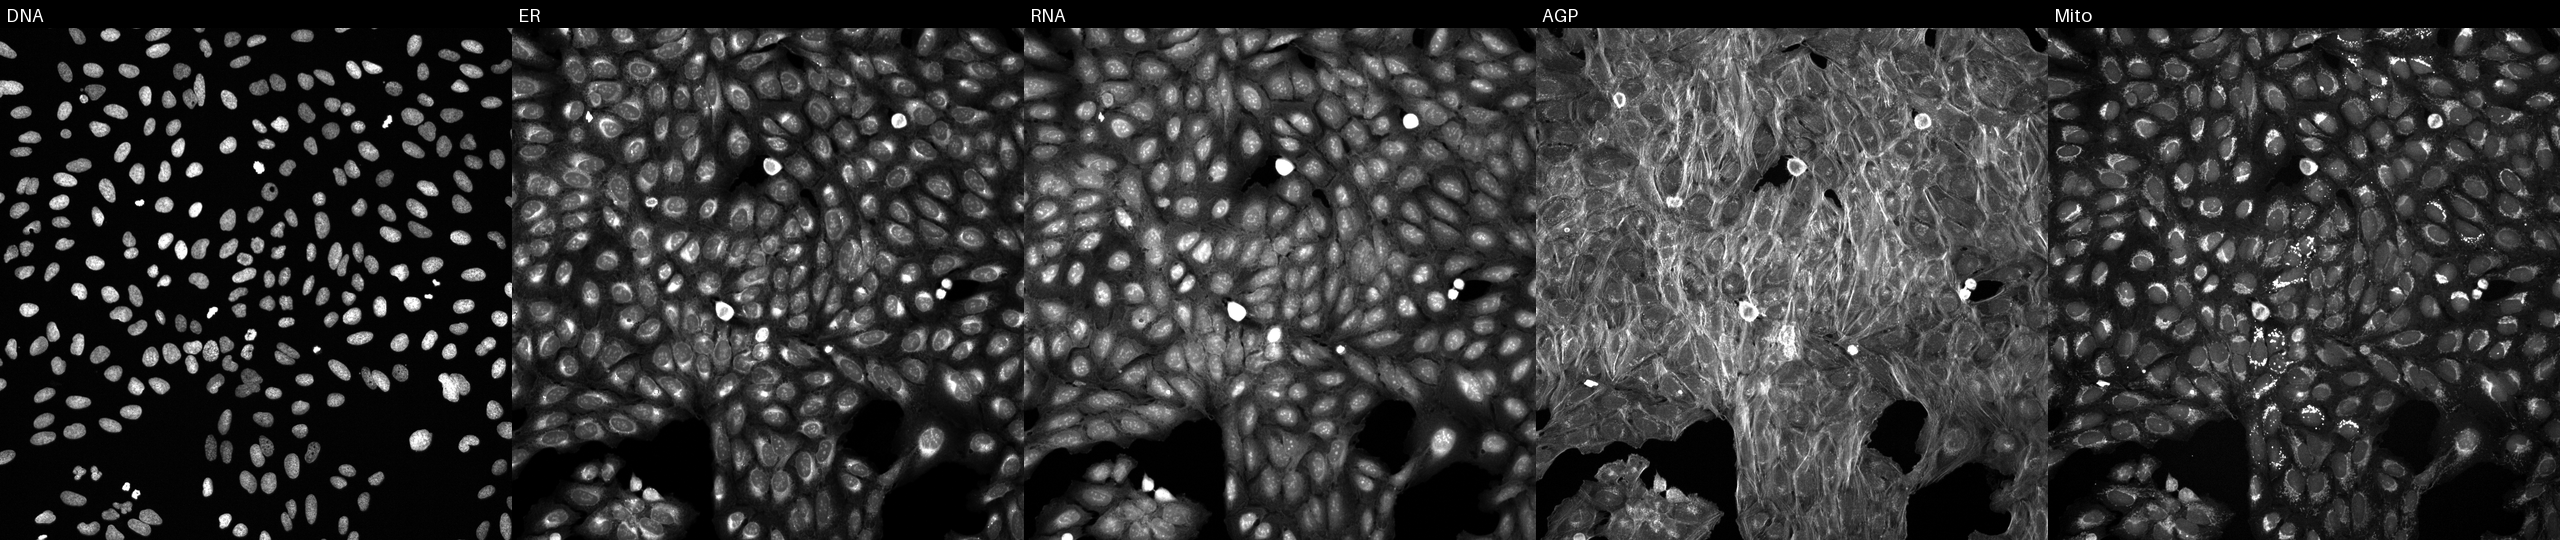
JUMP Cell Painting — TARGET2 plate. U2OS cells treated with DMSO vehicle only (negative control). The five panels, left to right, show DNA, ER, RNA, AGP, and Mito.